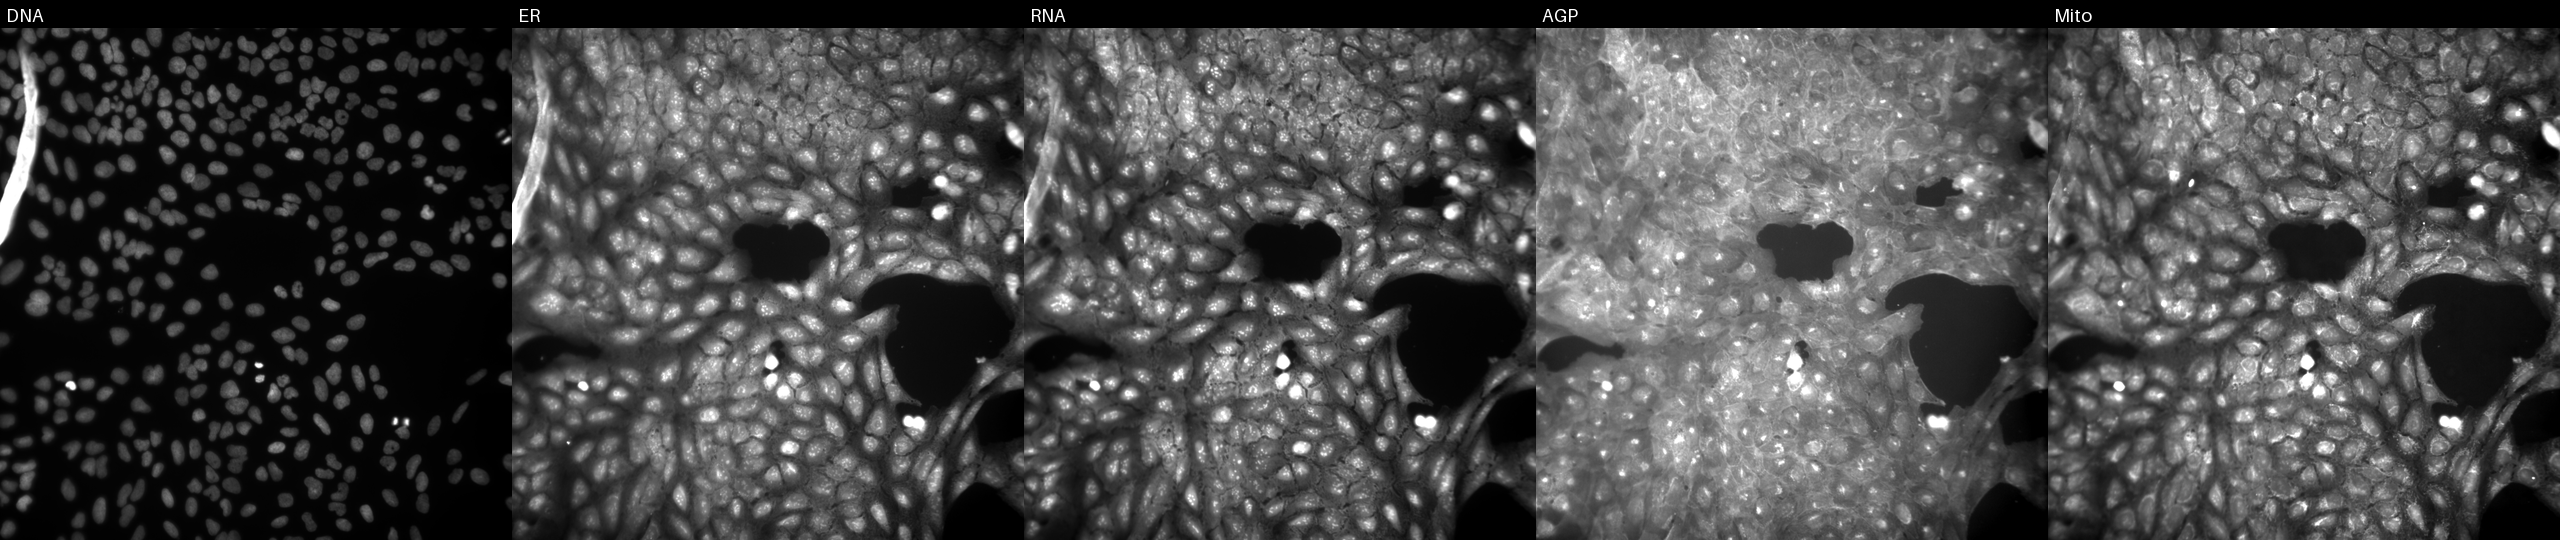
The five panels, left to right, show DNA (nuclei); ER (endoplasmic reticulum); RNA (nucleoli and cytoplasmic RNA); AGP (actin cytoskeleton, Golgi, and plasma membrane); Mito (mitochondria). U2OS osteosarcoma cells treated with a small-molecule compound (InChIKey PKHXZCADQSXUCF-UHFFFAOYSA-N) (JUMP id JCP2022_069167). Cell Painting assay, JUMP-CP dataset.